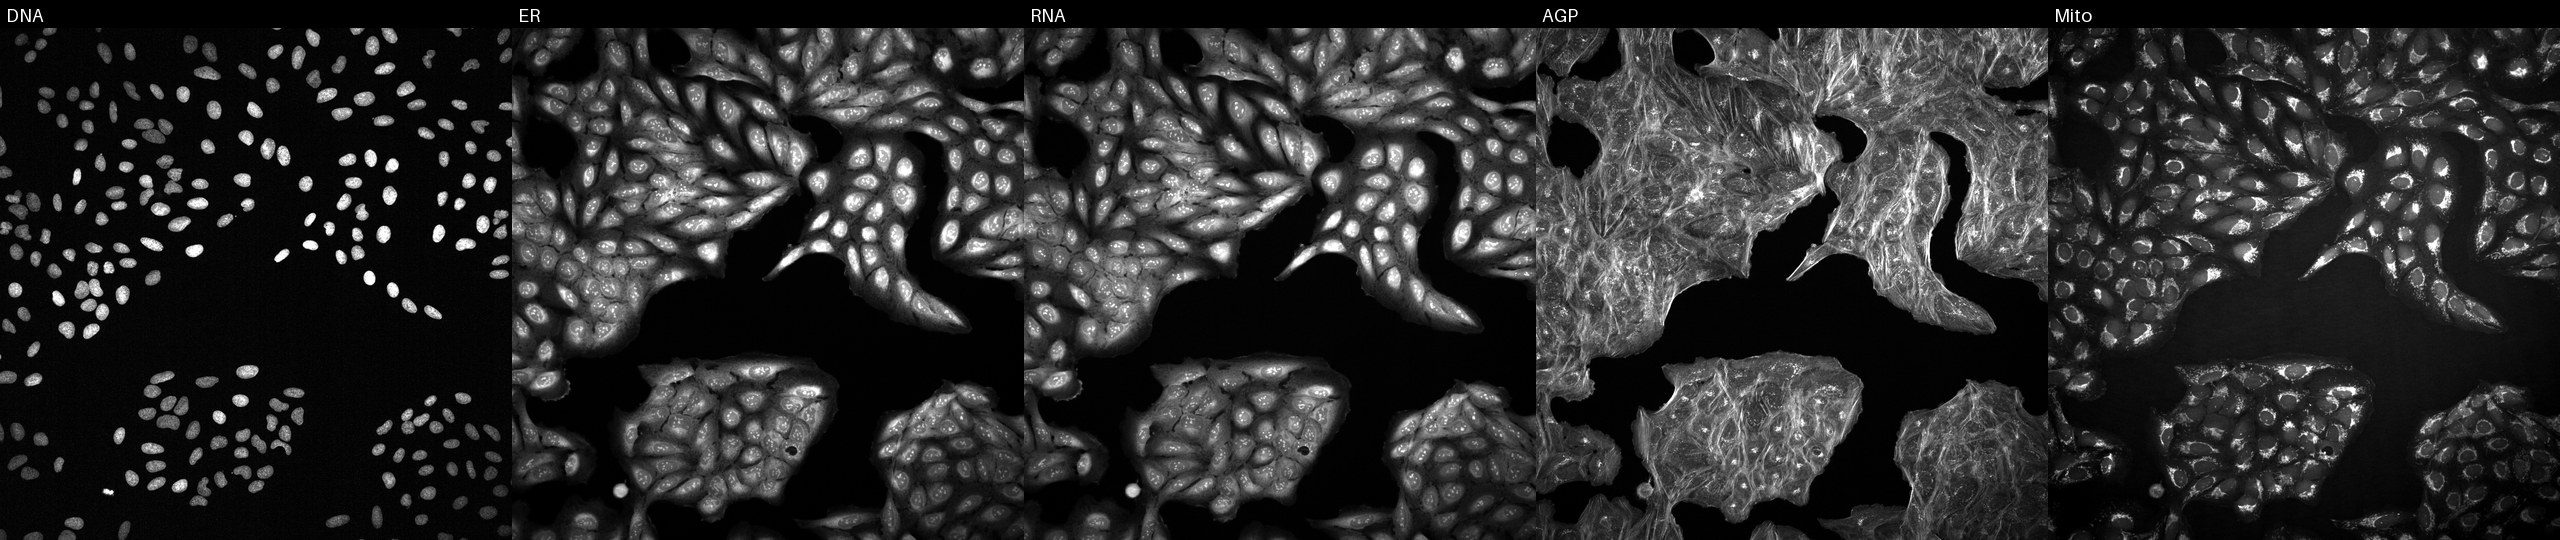
This image strip shows the five Cell Painting channels for a single field of U2OS cells exposed to a small-molecule compound. Panels show, left to right, Hoechst 33342, concanavalin A, SYTO 14, phalloidin and WGA, MitoTracker.